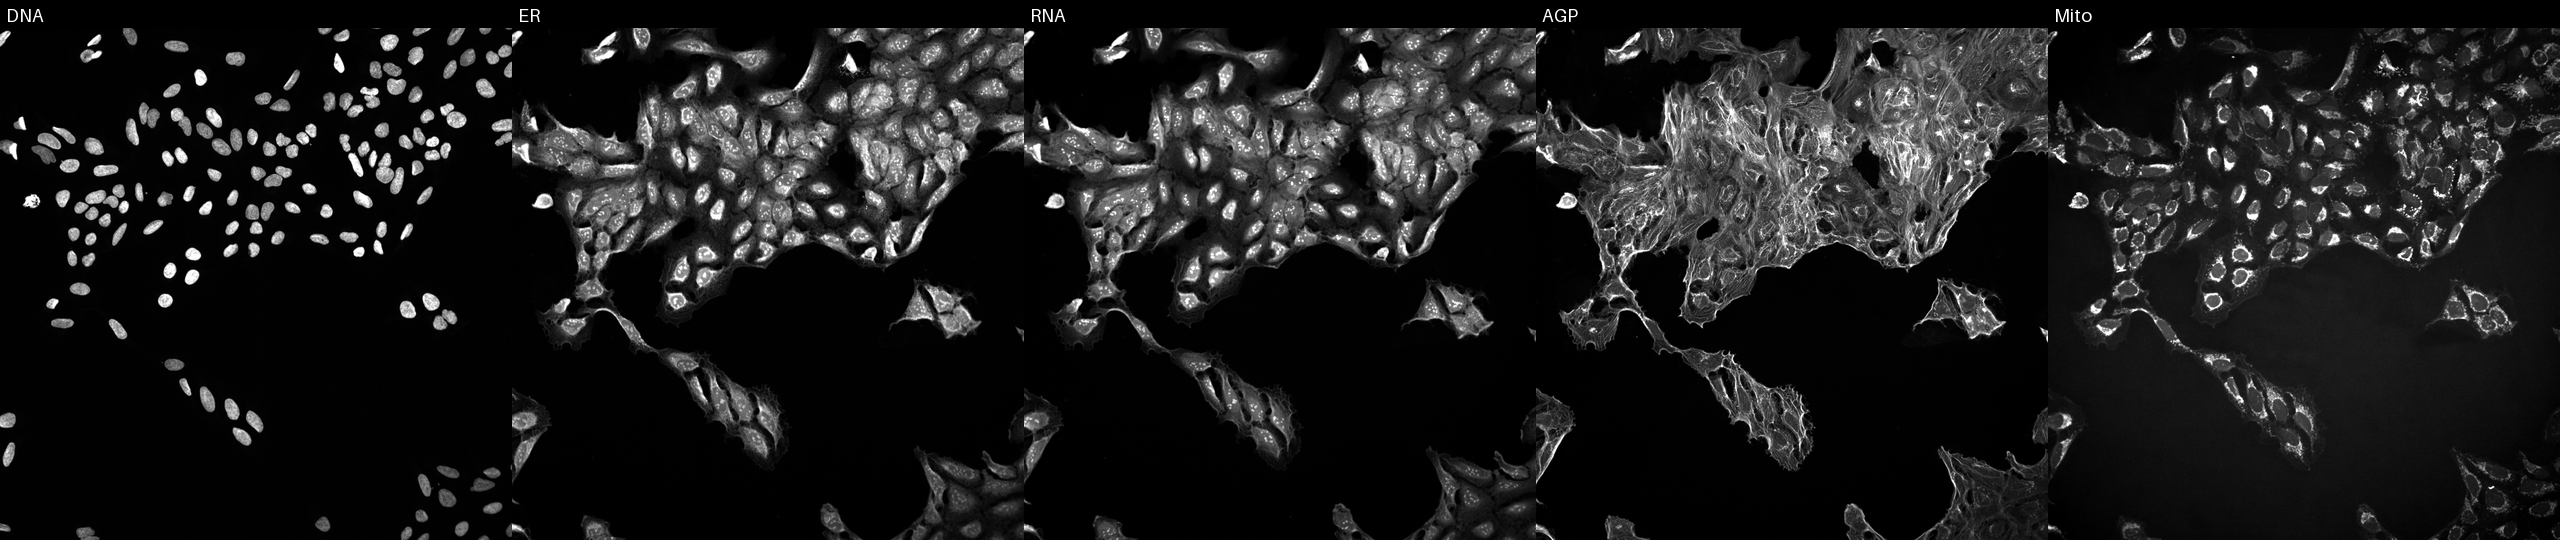
U2OS cells, Cell Painting assay, perturbed with a small-molecule compound (InChIKey YGSDEFSMJLZEOE-UHFFFAOYSA-N). The five panels, left to right, show DNA (nuclei); ER (endoplasmic reticulum); RNA (nucleoli and cytoplasmic RNA); AGP (actin cytoskeleton, Golgi, and plasma membrane); Mito (mitochondria). Each panel is percentile-stretched 16-bit fluorescence. Source 10, plate Dest210726-160150, well A04.